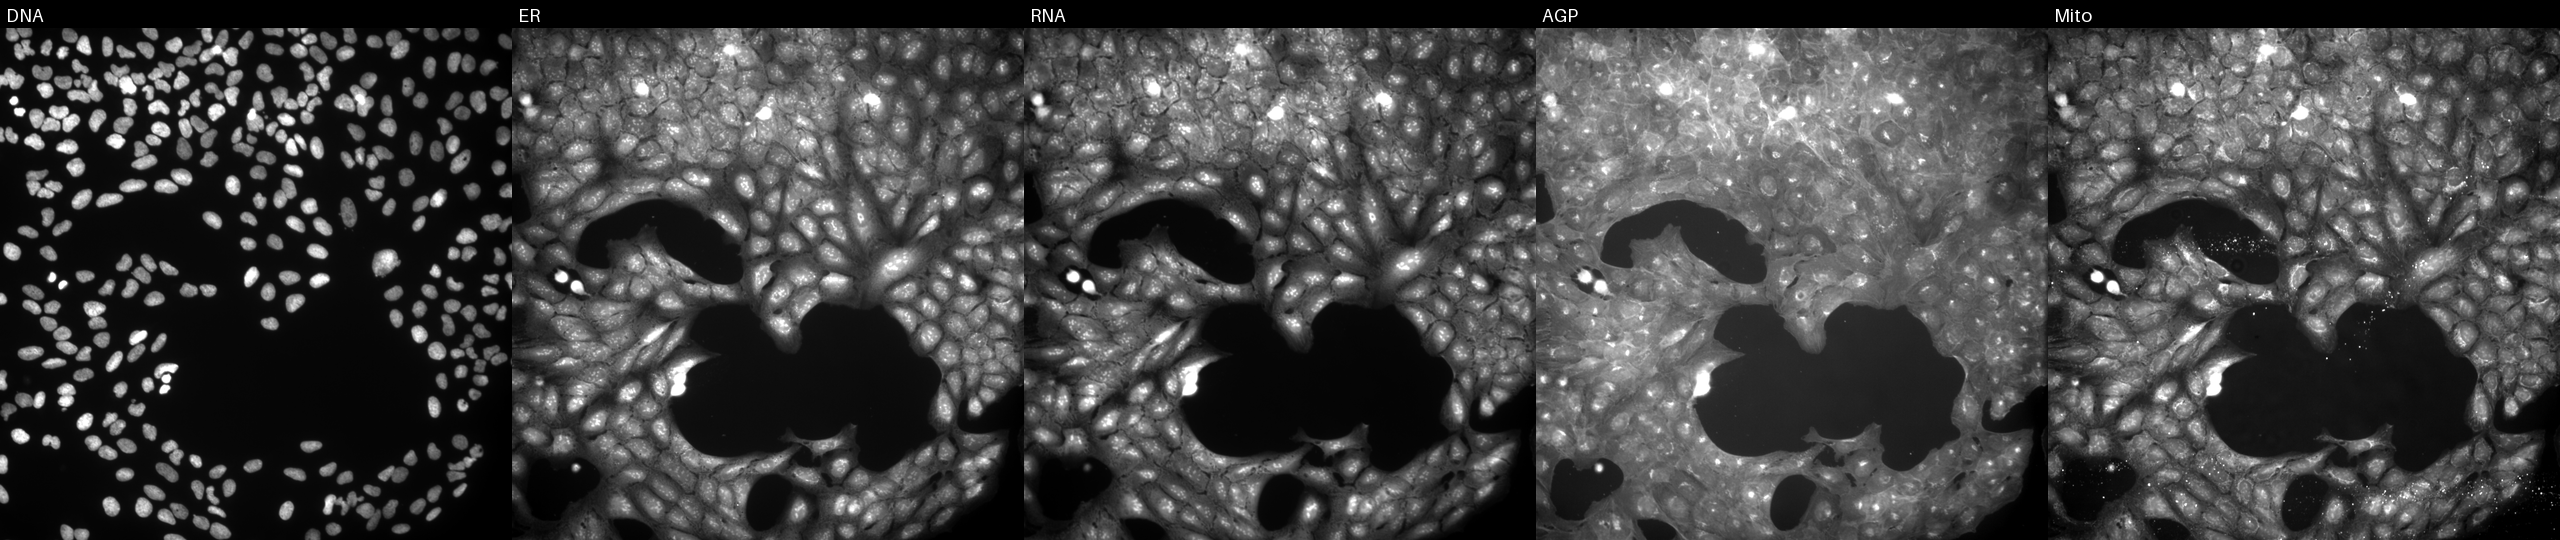
U2OS cells, Cell Painting assay, treated with a small-molecule compound. Channels (left→right): Hoechst 33342, concanavalin A, SYTO 14, phalloidin and WGA, MitoTracker. Each panel is percentile-stretched 16-bit fluorescence. Source 9, plate GR00003382, well J28.